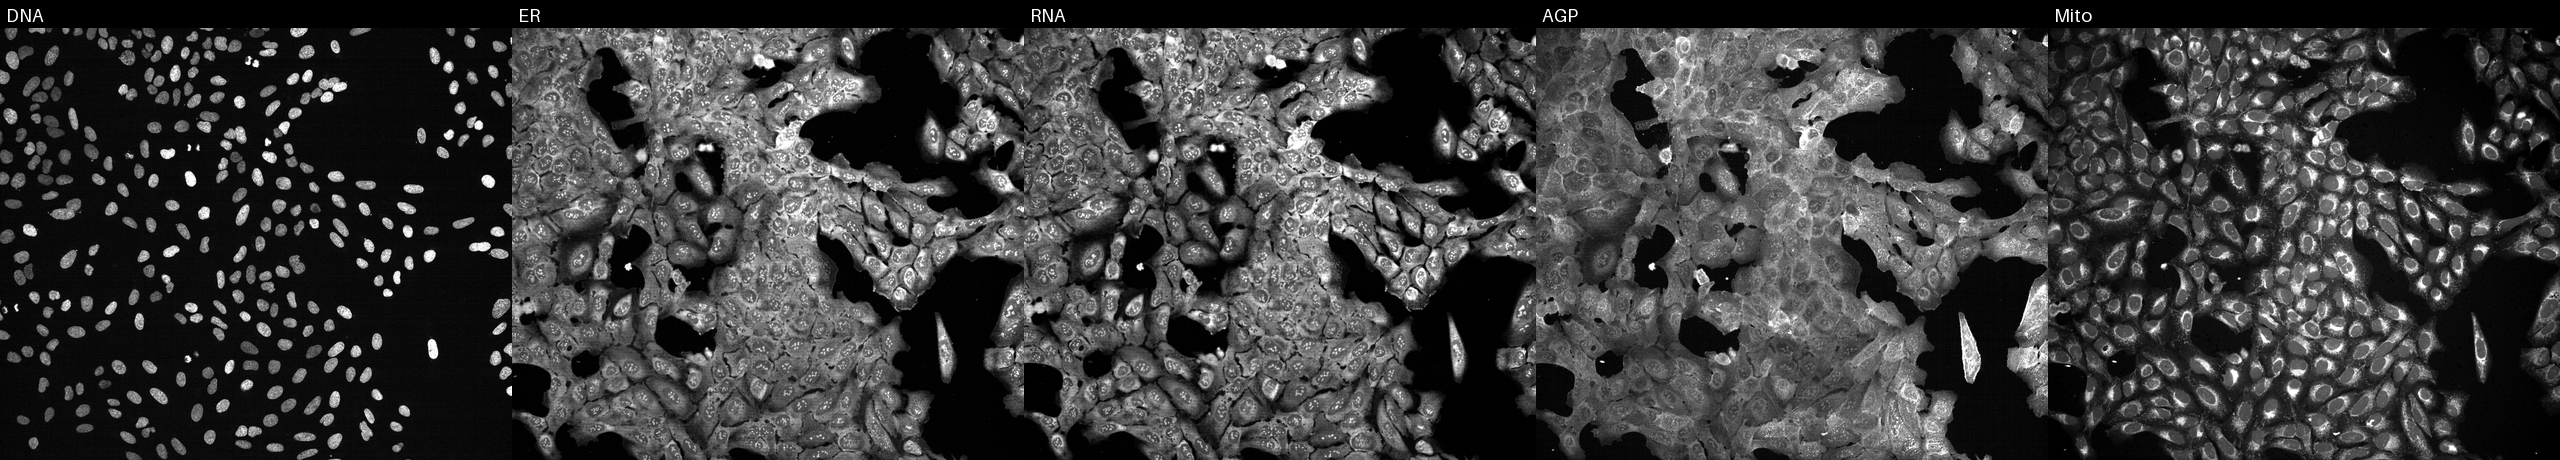
Panels show, left to right, DNA (nuclei); ER (endoplasmic reticulum); RNA (nucleoli and cytoplasmic RNA); AGP (actin cytoskeleton, Golgi, and plasma membrane); Mito (mitochondria). U2OS osteosarcoma cells with SLC40A1 knocked out by CRISPR (JUMP id JCP2022_806535). Cell Painting assay, JUMP-CP dataset.